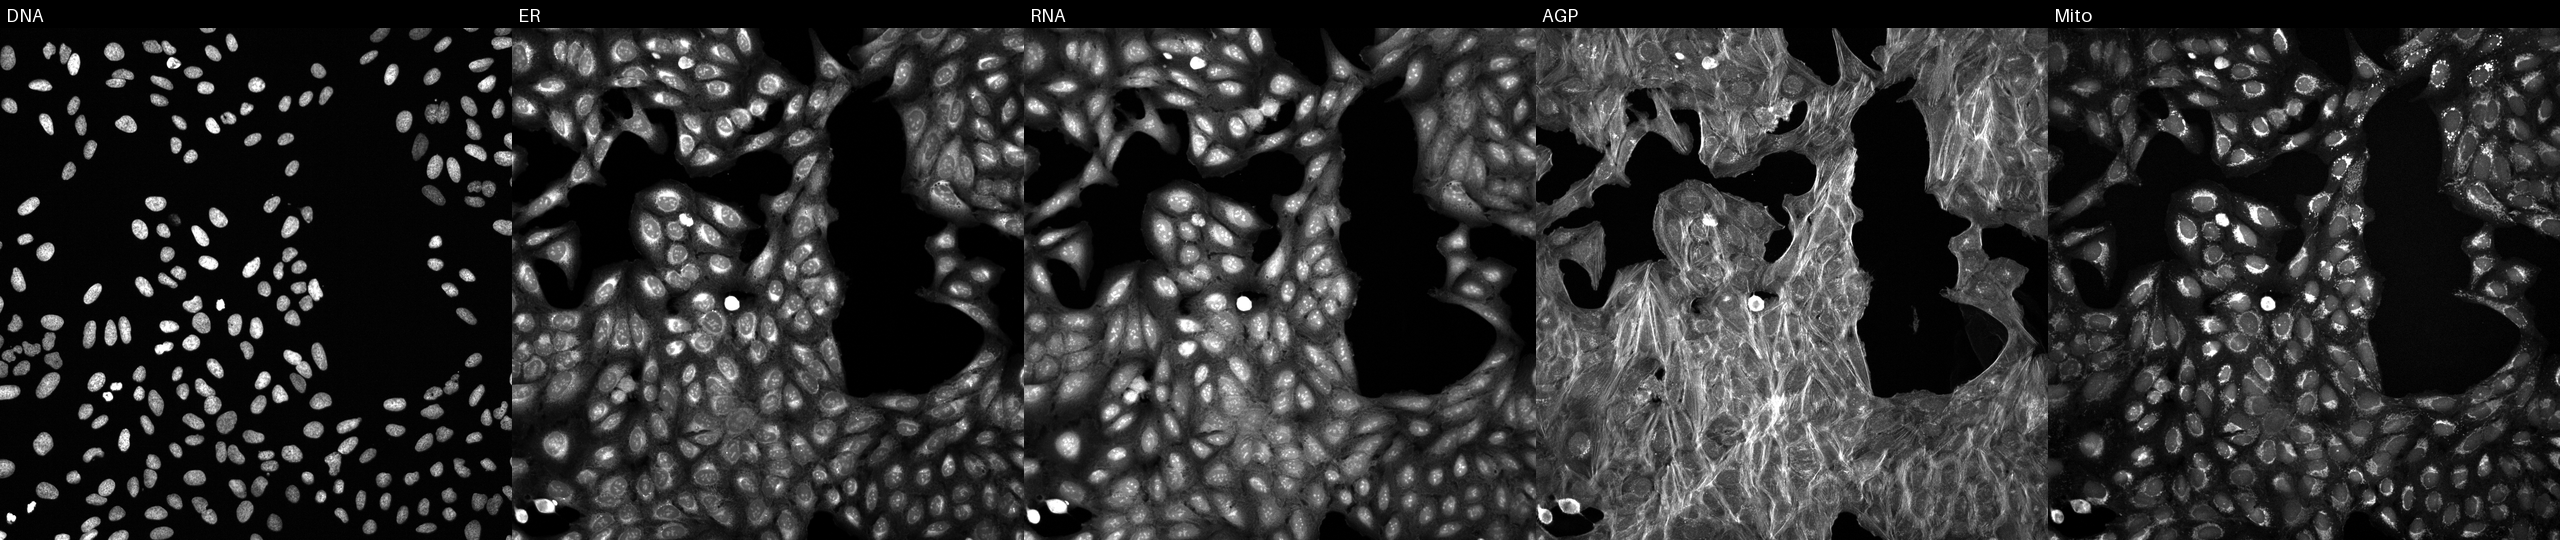
High-content fluorescence microscopy (Cell Painting). Cell line: U2OS. Perturbation: exposed to DMSO alone as a negative control. Panels show, left to right, DNA, ER, RNA, AGP, and Mito.